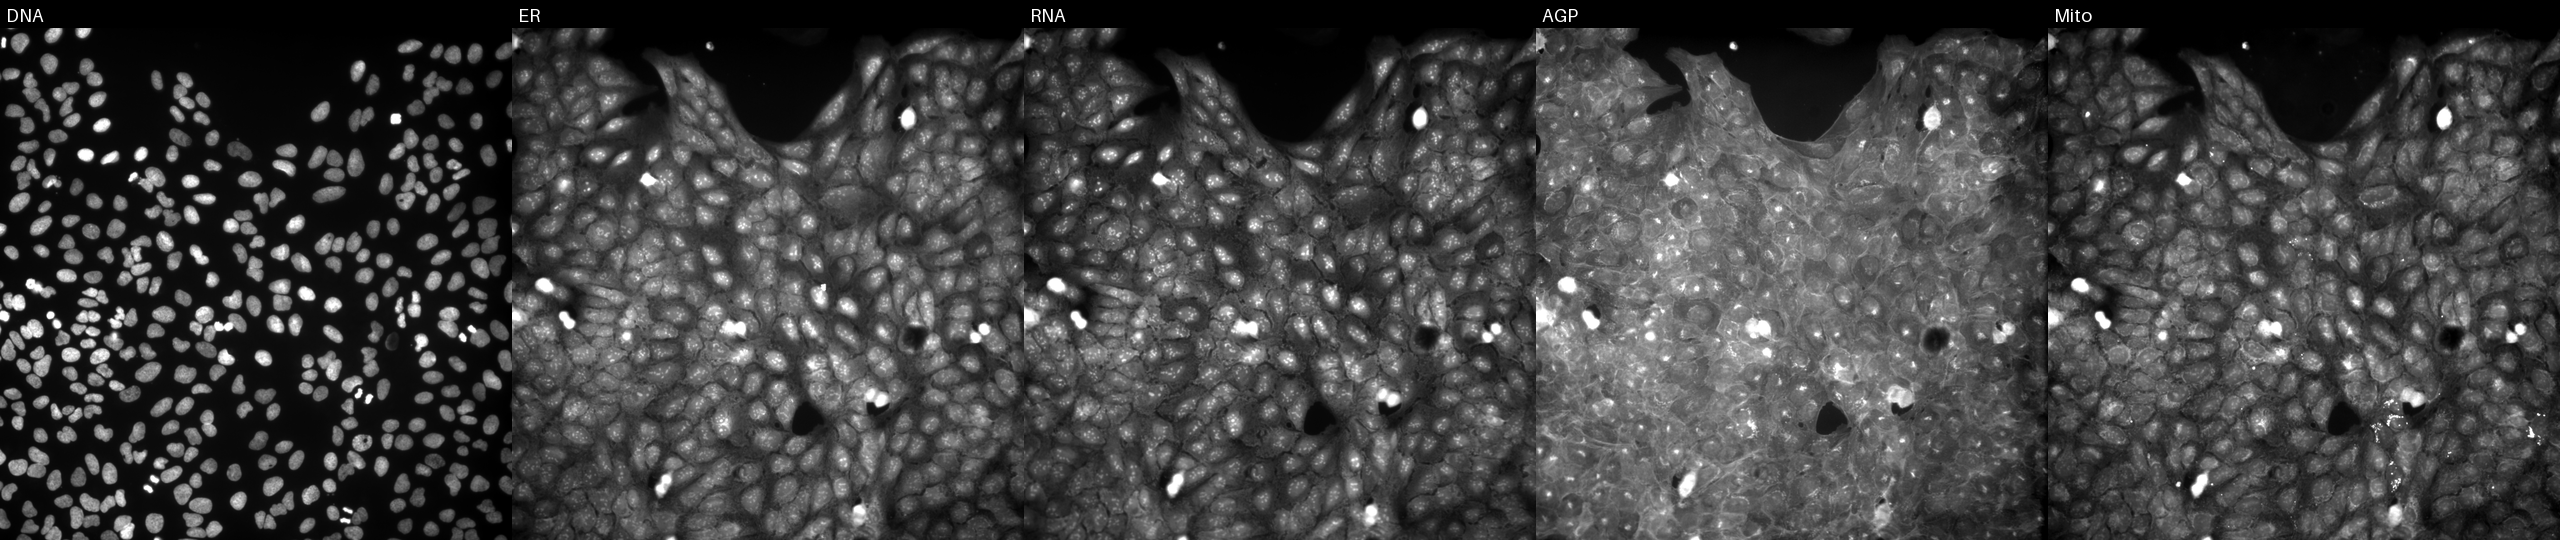
This image strip shows the five Cell Painting channels for a single field of U2OS cells perturbed with a small-molecule compound (InChIKey MYQMLIGHBQDVAW-UHFFFAOYSA-N) [SMILES: N=c1c(C(=O)NCCc2ccccc2)cc2c(=O)n3ccccc3nc2n1CCCN1CCOCC1] (JUMP id JCP2022_057406). The five panels, left to right, show Hoechst 33342, concanavalin A, SYTO 14, phalloidin and WGA, MitoTracker.